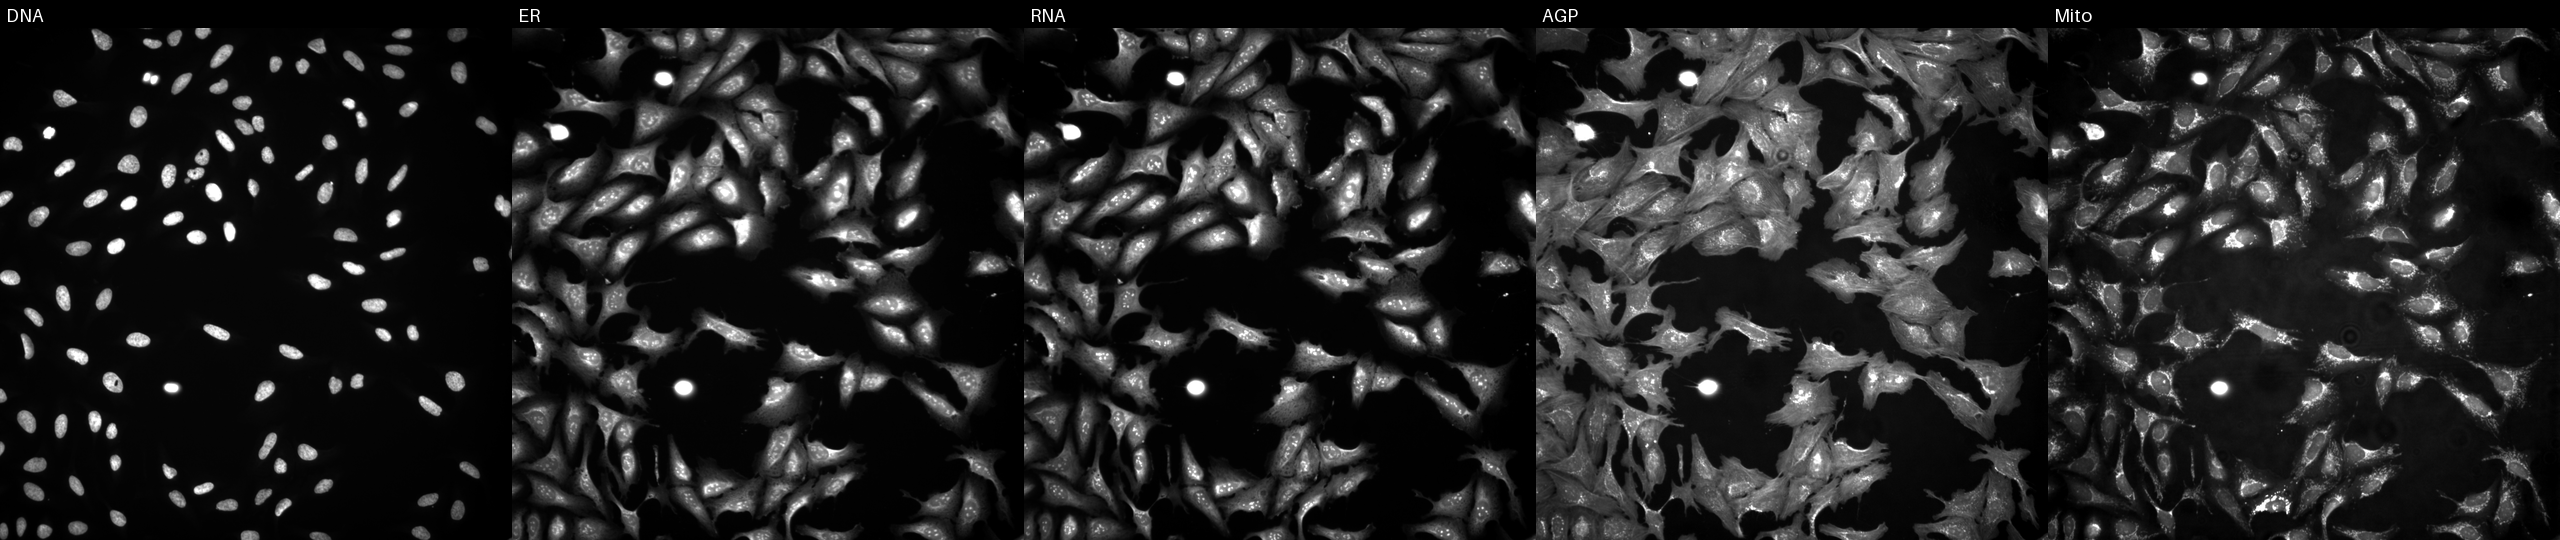
JUMP Cell Painting — ORF plate. U2OS cells with TBK1 overexpressed (ORF). From left to right: DNA (nuclei); ER (endoplasmic reticulum); RNA (nucleoli and cytoplasmic RNA); AGP (actin cytoskeleton, Golgi, and plasma membrane); Mito (mitochondria).